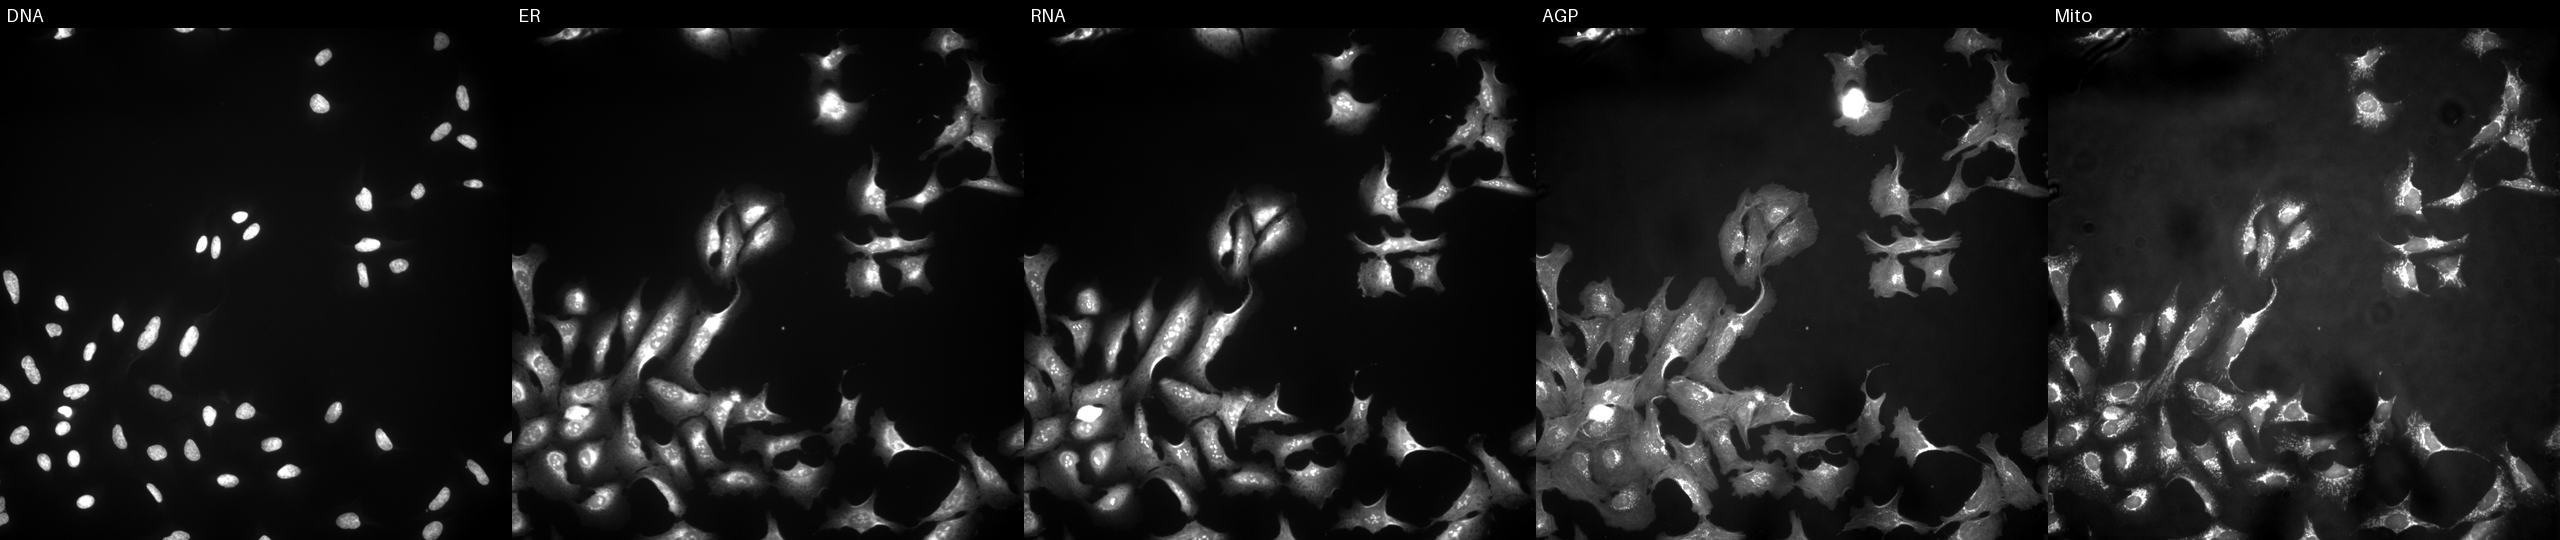
High-content fluorescence microscopy (Cell Painting). Cell line: U2OS. Perturbation: transduced with an ORF construct for SHMT1 (JUMP id JCP2022_906500). Channels (left→right): DNA, ER, RNA, AGP, and Mito. Source 4, plate BR00123506, well N07.